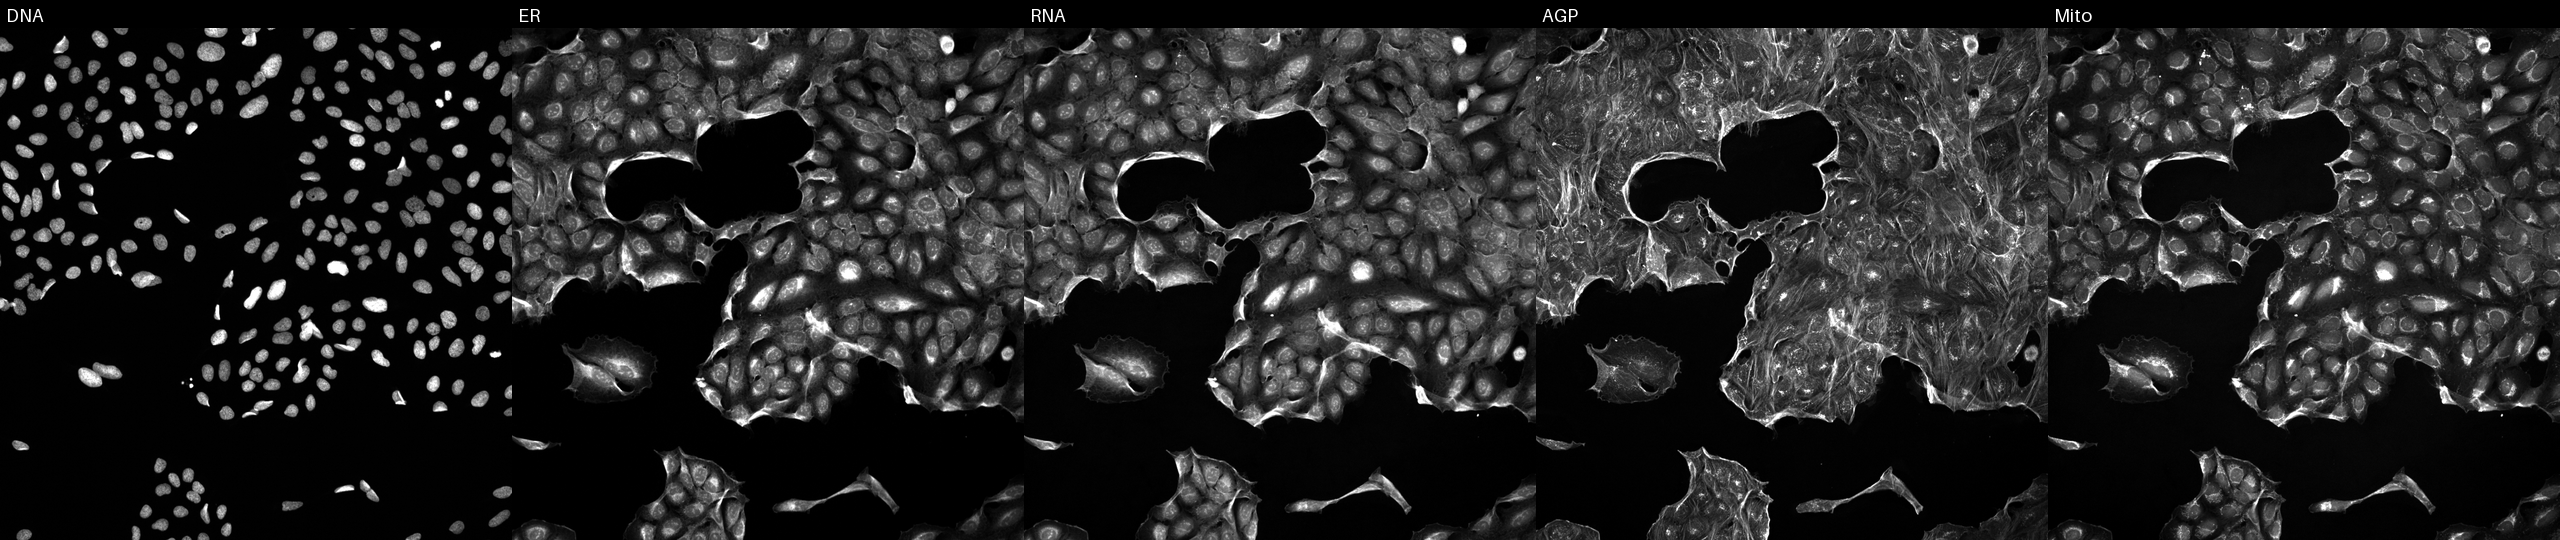
This image strip shows the five Cell Painting channels for a single field of U2OS cells exposed to a small-molecule compound (InChIKey NITYDPDXAAFEIT-UHFFFAOYSA-N) [SMILES: CNC(=O)C(Cc1c[nH]c2ccccc12)NC(=O)C(CC(O)=NO)CC(C)C] (JUMP id JCP2022_059269). The five panels, left to right, show DNA, ER, RNA, AGP, and Mito.